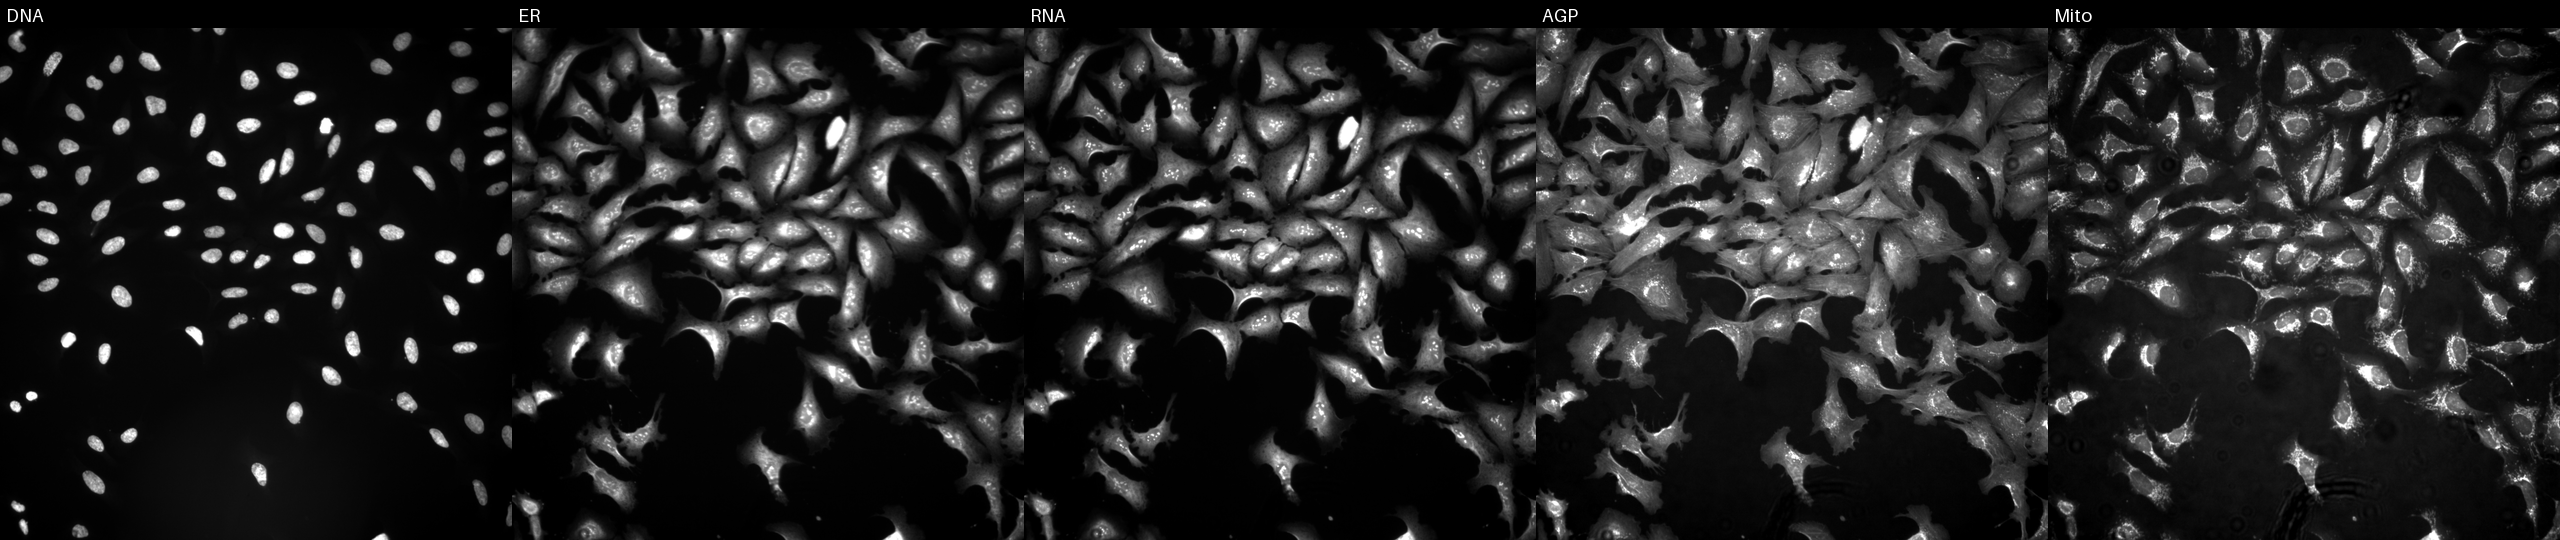
The five panels, left to right, show DNA (nuclei); ER (endoplasmic reticulum); RNA (nucleoli and cytoplasmic RNA); AGP (actin cytoskeleton, Golgi, and plasma membrane); Mito (mitochondria). U2OS osteosarcoma cells transduced with an ORF construct for ARHGAP17. Cell Painting assay, JUMP-CP dataset. Source 4, plate BR00124787, well C12.